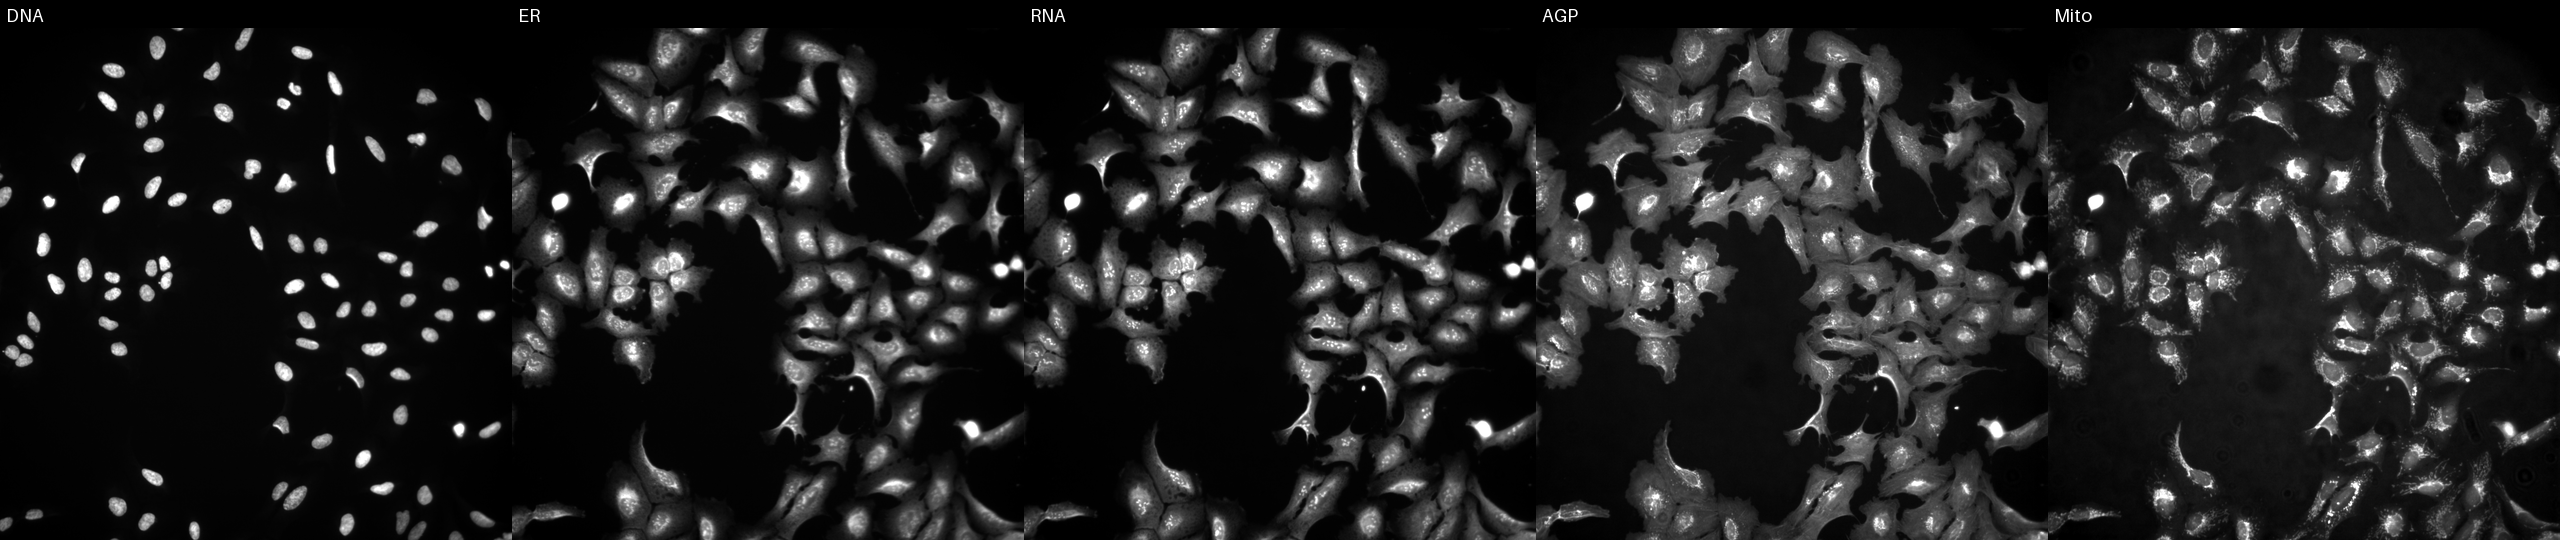
Five-channel Cell Painting image of U2OS cells transduced with an ORF construct for MFSD8 (JUMP id JCP2022_904971). Channels (left→right): DNA (nuclei); ER (endoplasmic reticulum); RNA (nucleoli and cytoplasmic RNA); AGP (actin cytoskeleton, Golgi, and plasma membrane); Mito (mitochondria).